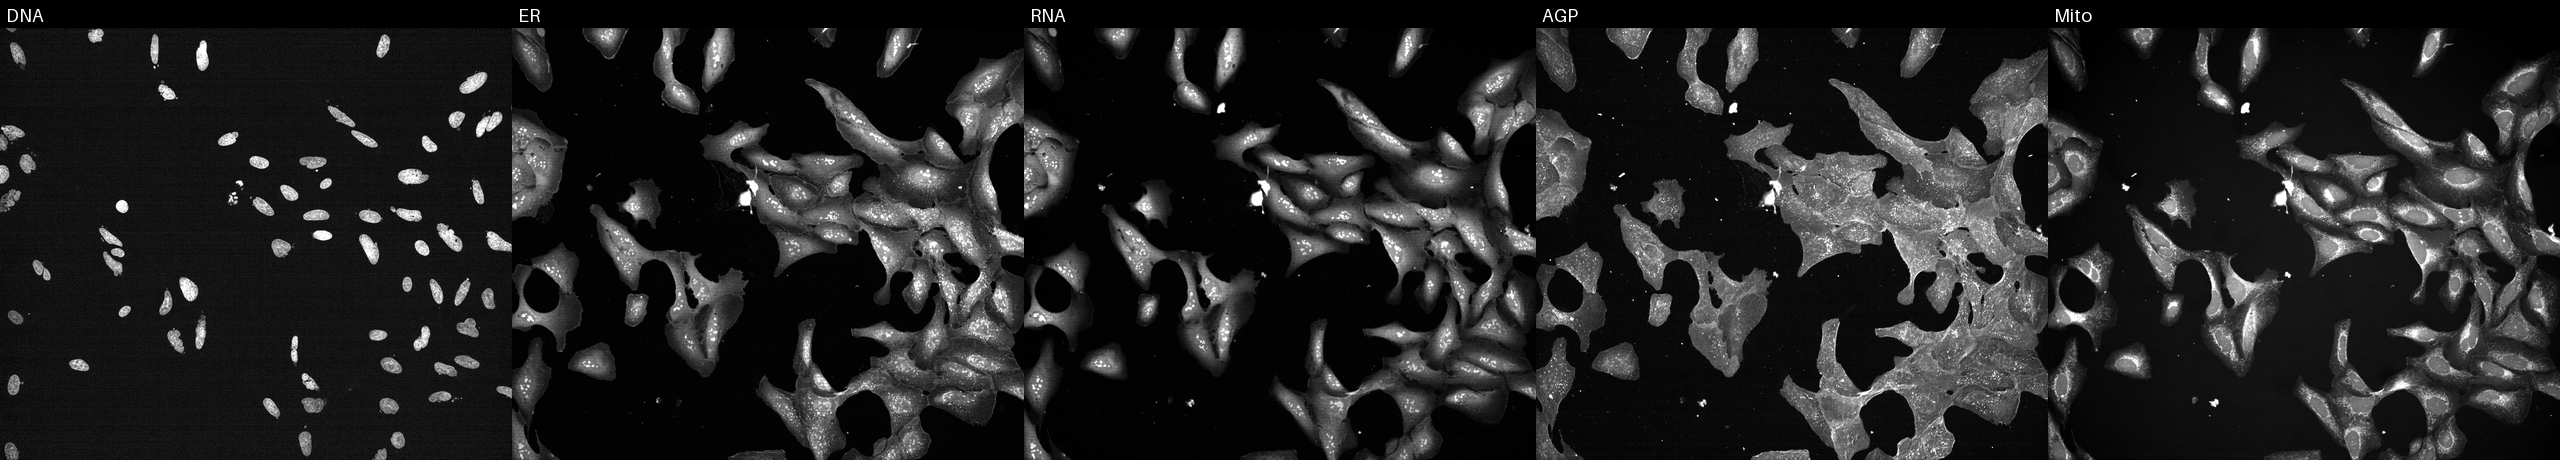
High-content fluorescence microscopy (Cell Painting). Cell line: U2OS. Perturbation: treated with a small-molecule compound (InChIKey KRBSMMVJJVHVCB-UHFFFAOYSA-N) (JUMP id JCP2022_046462). From left to right: Hoechst 33342, concanavalin A, SYTO 14, phalloidin and WGA, MitoTracker.